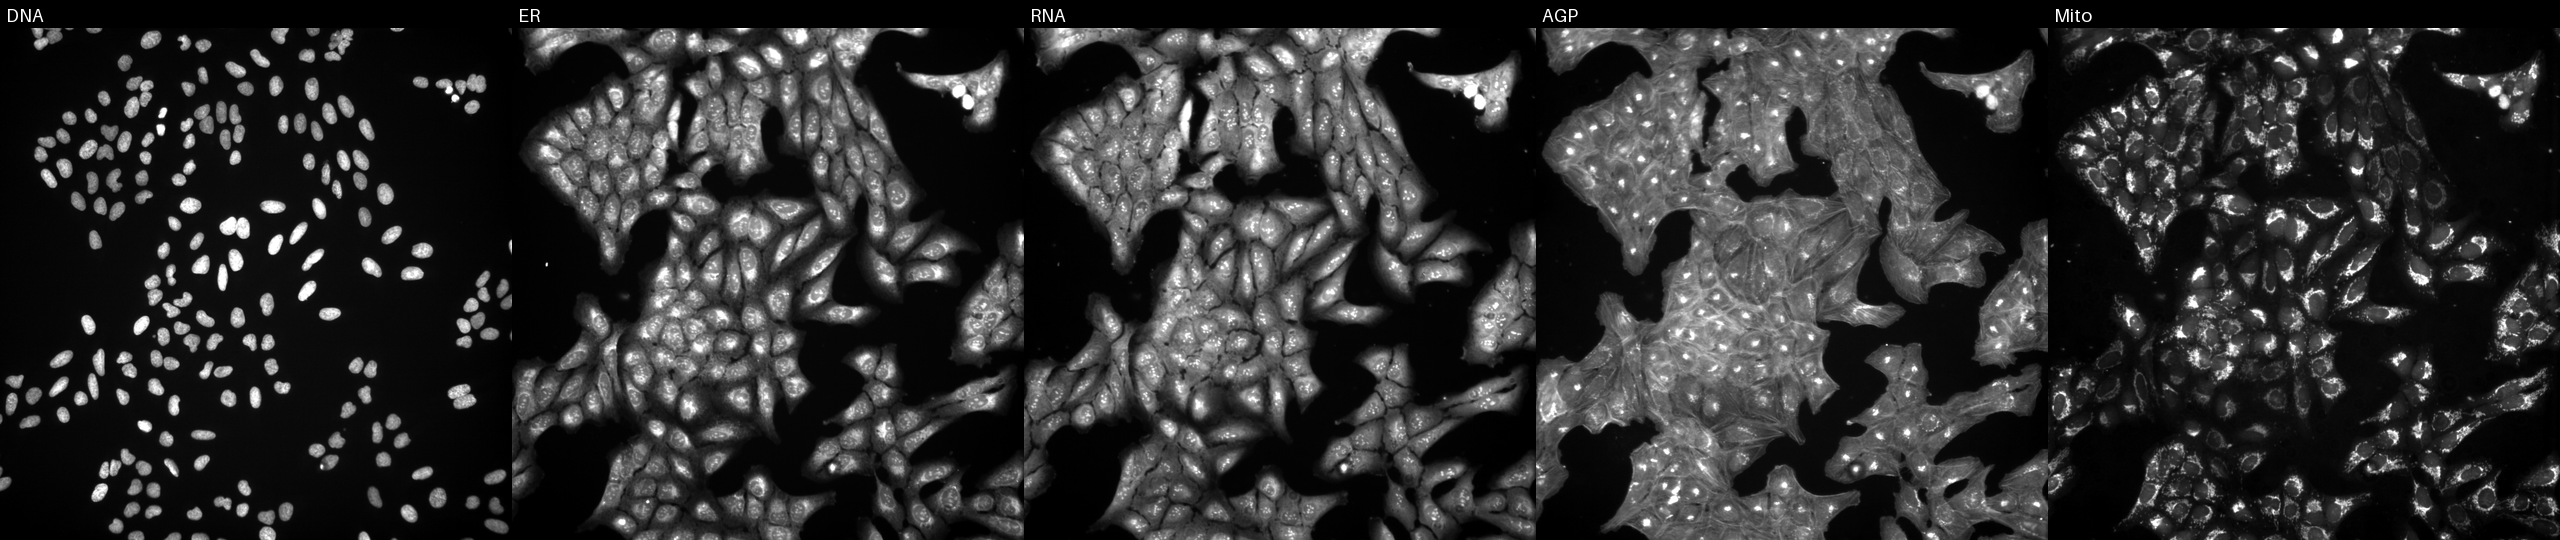
High-content fluorescence microscopy (Cell Painting). Cell line: U2OS. Perturbation: treated with a small-molecule compound (InChIKey JAJPDRXLBIESQE-UHFFFAOYSA-N) (JUMP id JCP2022_038494). Channels (left→right): DNA (nuclei); ER (endoplasmic reticulum); RNA (nucleoli and cytoplasmic RNA); AGP (actin cytoskeleton, Golgi, and plasma membrane); Mito (mitochondria). Source 3, plate BR5867a3, well J09.